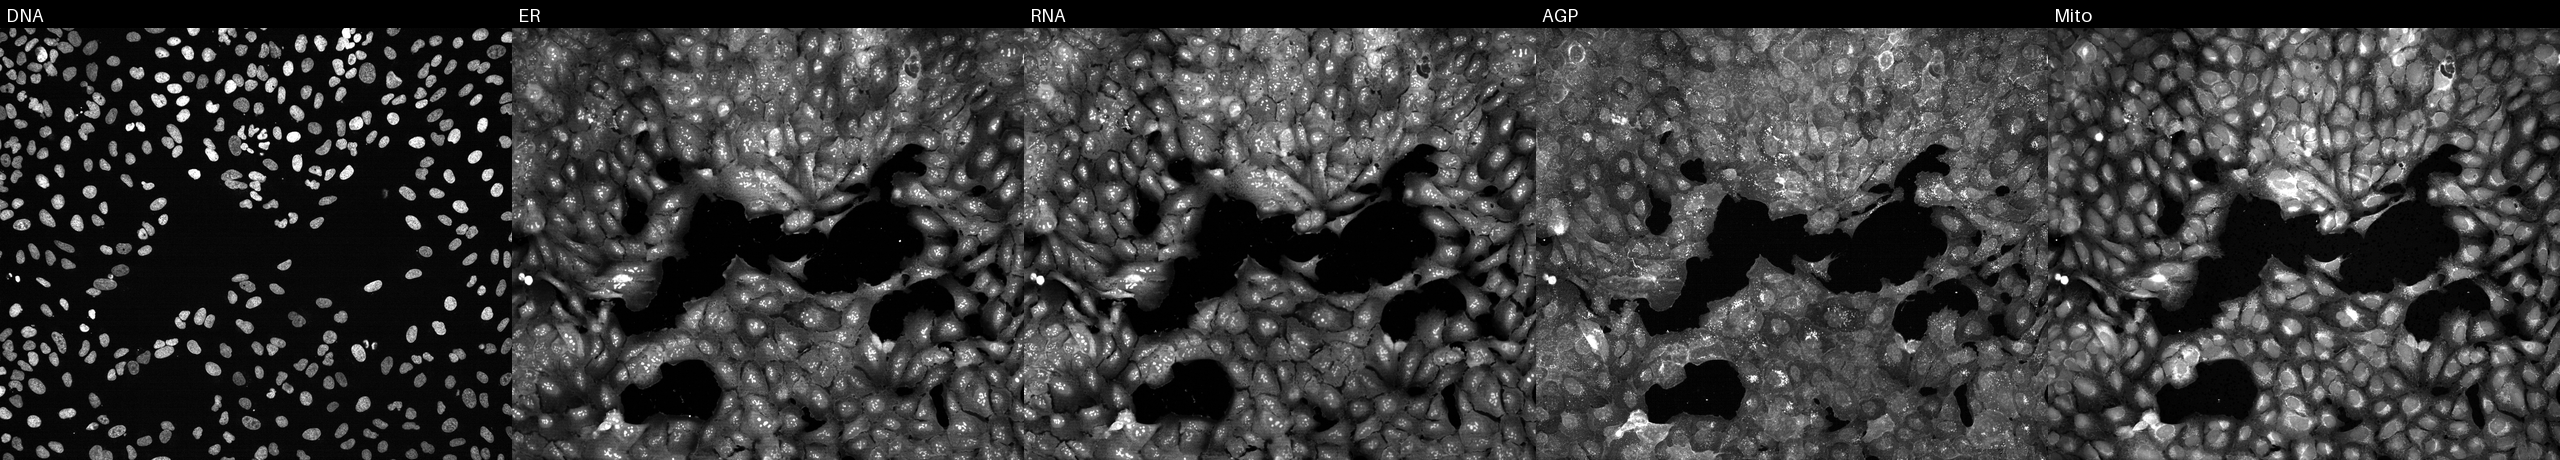
Five-channel Cell Painting image of U2OS cells following CRISPR knockout of ARF3 (JUMP id JCP2022_800553). From left to right: Hoechst 33342, concanavalin A, SYTO 14, phalloidin and WGA, MitoTracker.